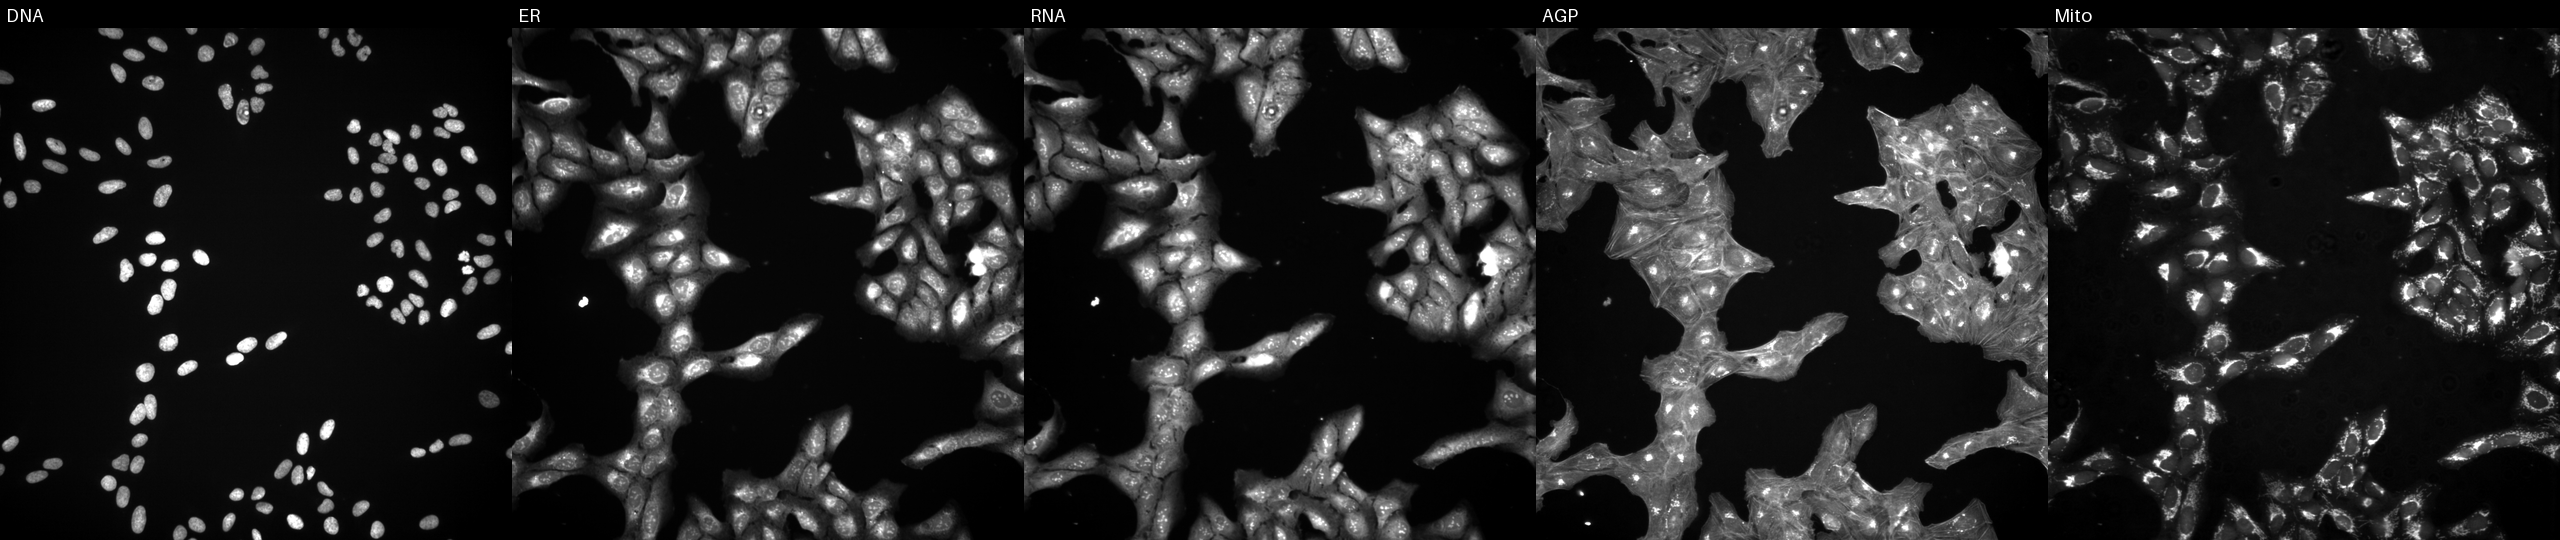
JUMP Cell Painting — COMPOUND plate. U2OS cells exposed to a small-molecule compound (InChIKey NWVDTYNFYYODSK-UHFFFAOYSA-N) (JUMP id JCP2022_061870). From left to right: Hoechst 33342, concanavalin A, SYTO 14, phalloidin and WGA, MitoTracker. Source 3, plate BR5867a3, well O10.